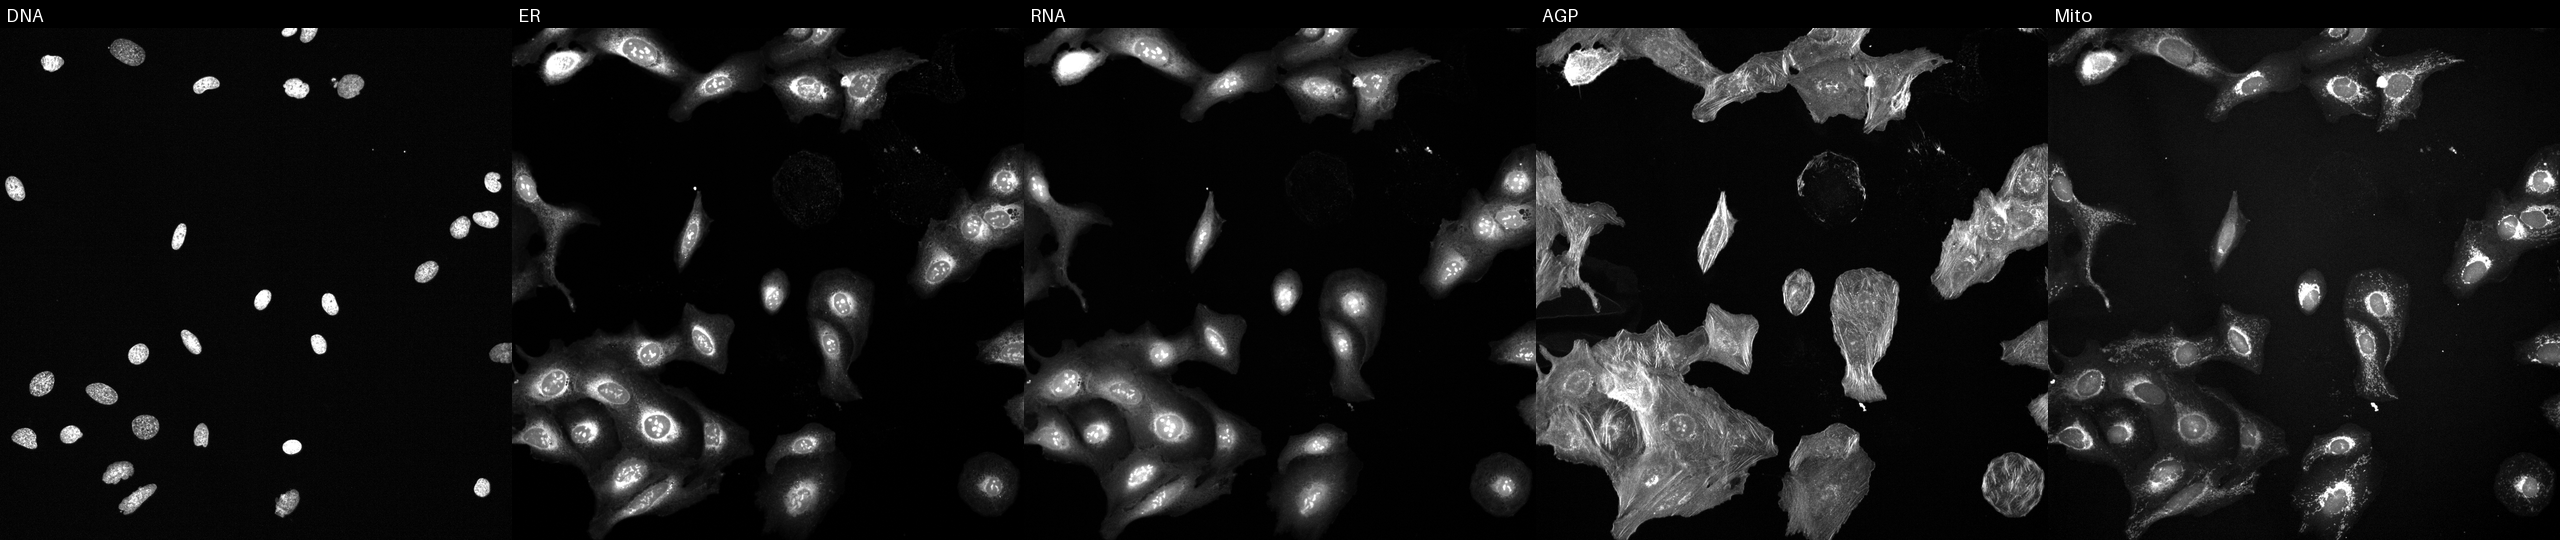
This image strip shows the five Cell Painting channels for a single field of U2OS cells perturbed with a small-molecule compound (InChIKey GQXSULRYFDAMOO-UHFFFAOYSA-N). From left to right: Hoechst 33342, concanavalin A, SYTO 14, phalloidin and WGA, MitoTracker.